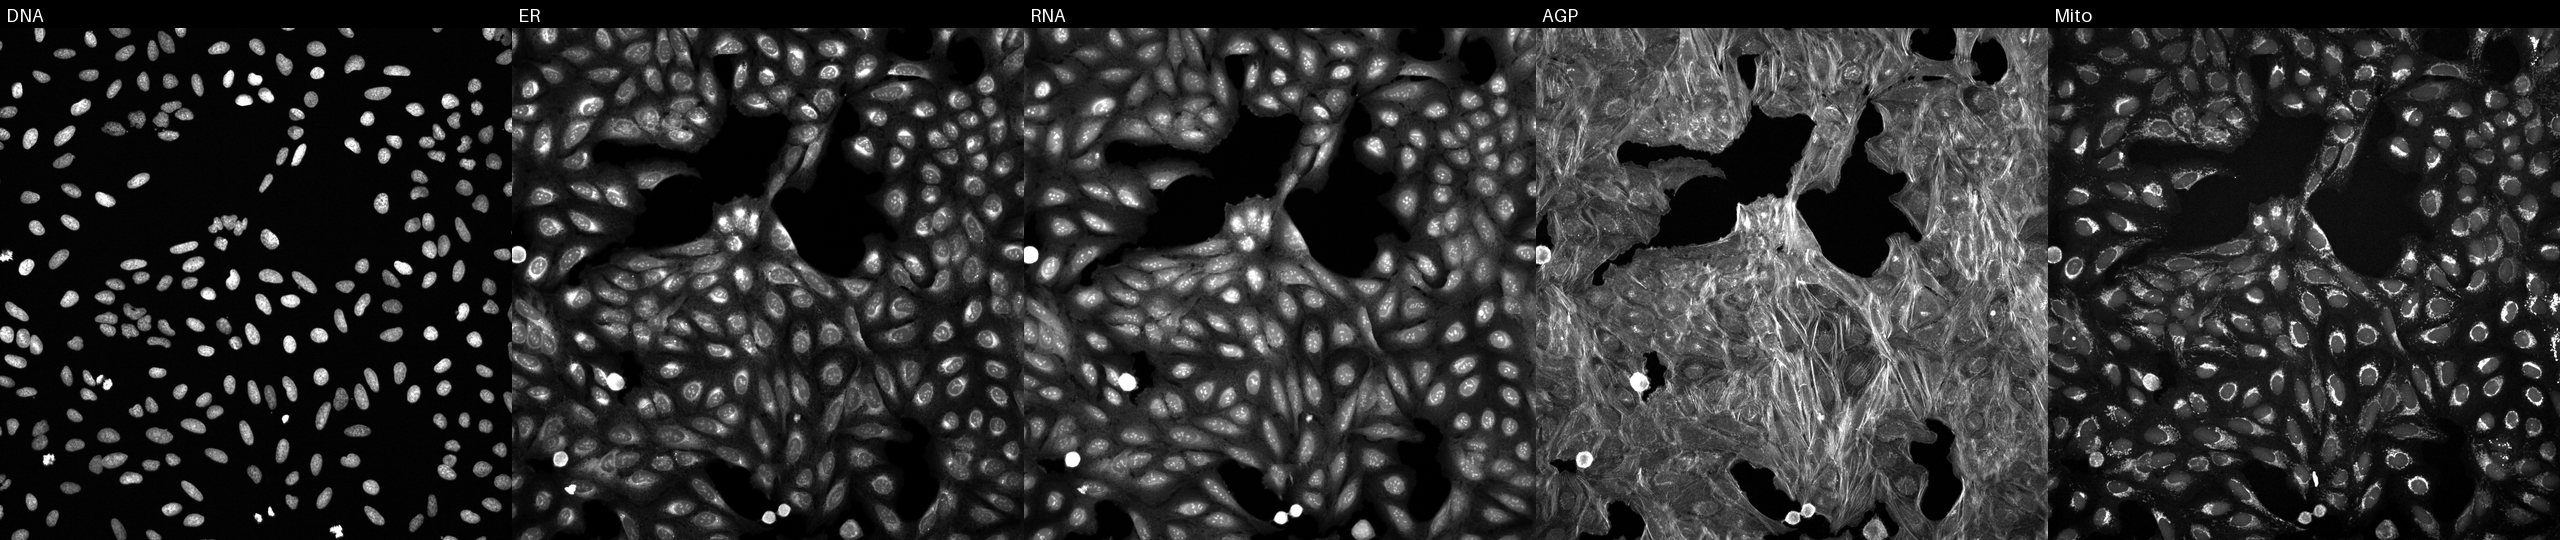
This image strip shows the five Cell Painting channels for a single field of U2OS cells treated with DMSO vehicle only (negative control). Panels show, left to right, DNA (nuclei); ER (endoplasmic reticulum); RNA (nucleoli and cytoplasmic RNA); AGP (actin cytoskeleton, Golgi, and plasma membrane); Mito (mitochondria).